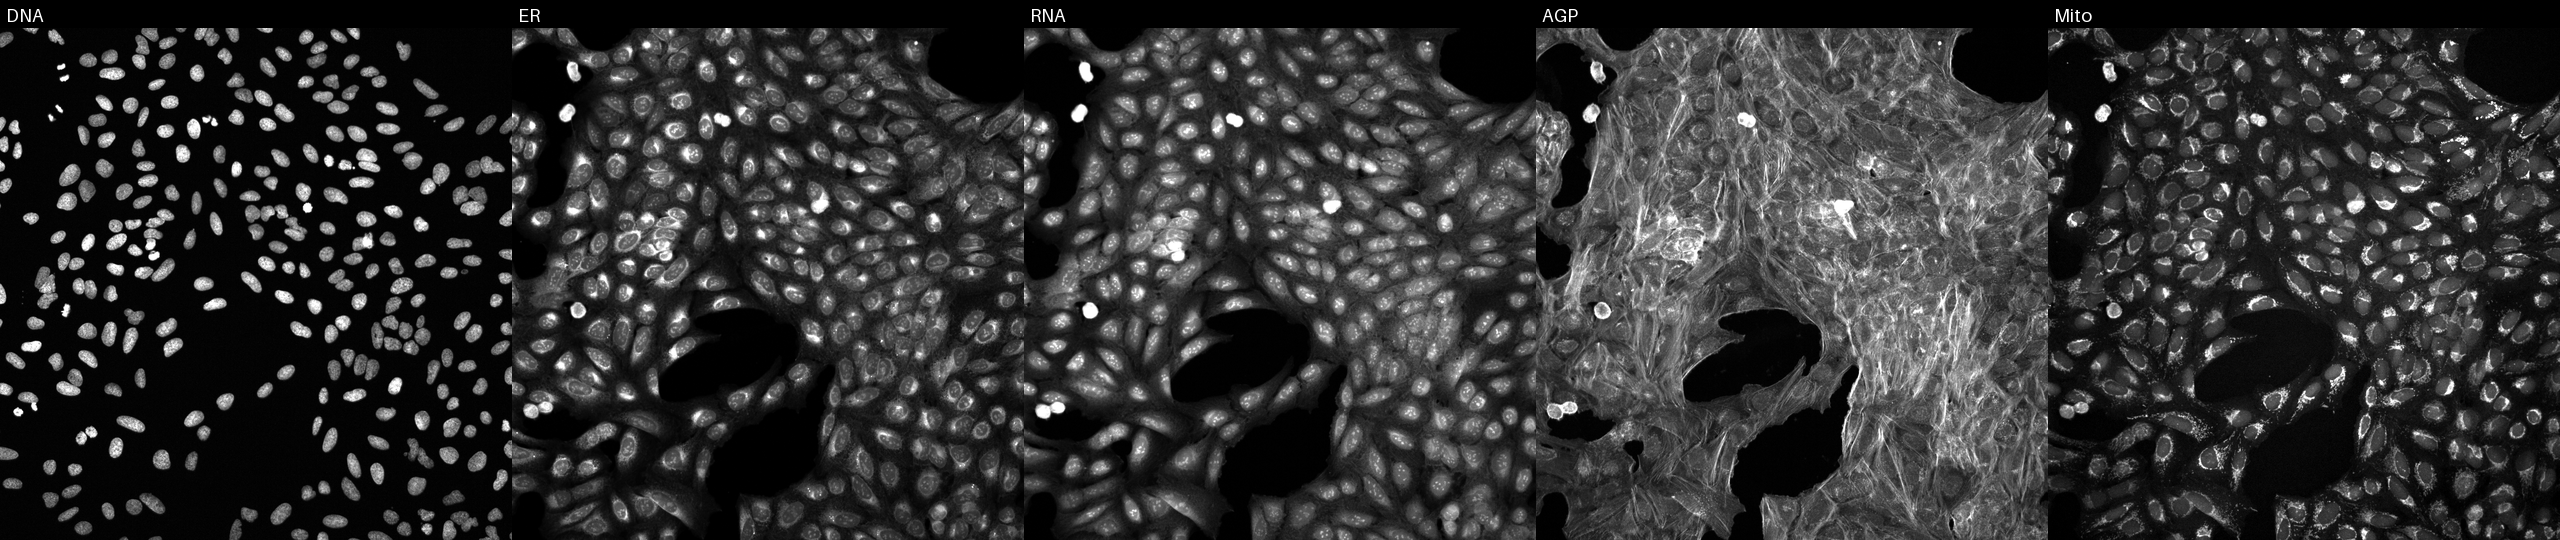
This image strip shows the five Cell Painting channels for a single field of U2OS cells treated with DMSO vehicle only (negative control) (JUMP id JCP2022_033924). From left to right: DNA (nuclei); ER (endoplasmic reticulum); RNA (nucleoli and cytoplasmic RNA); AGP (actin cytoskeleton, Golgi, and plasma membrane); Mito (mitochondria). Source 6, plate 110000293082, well E02.